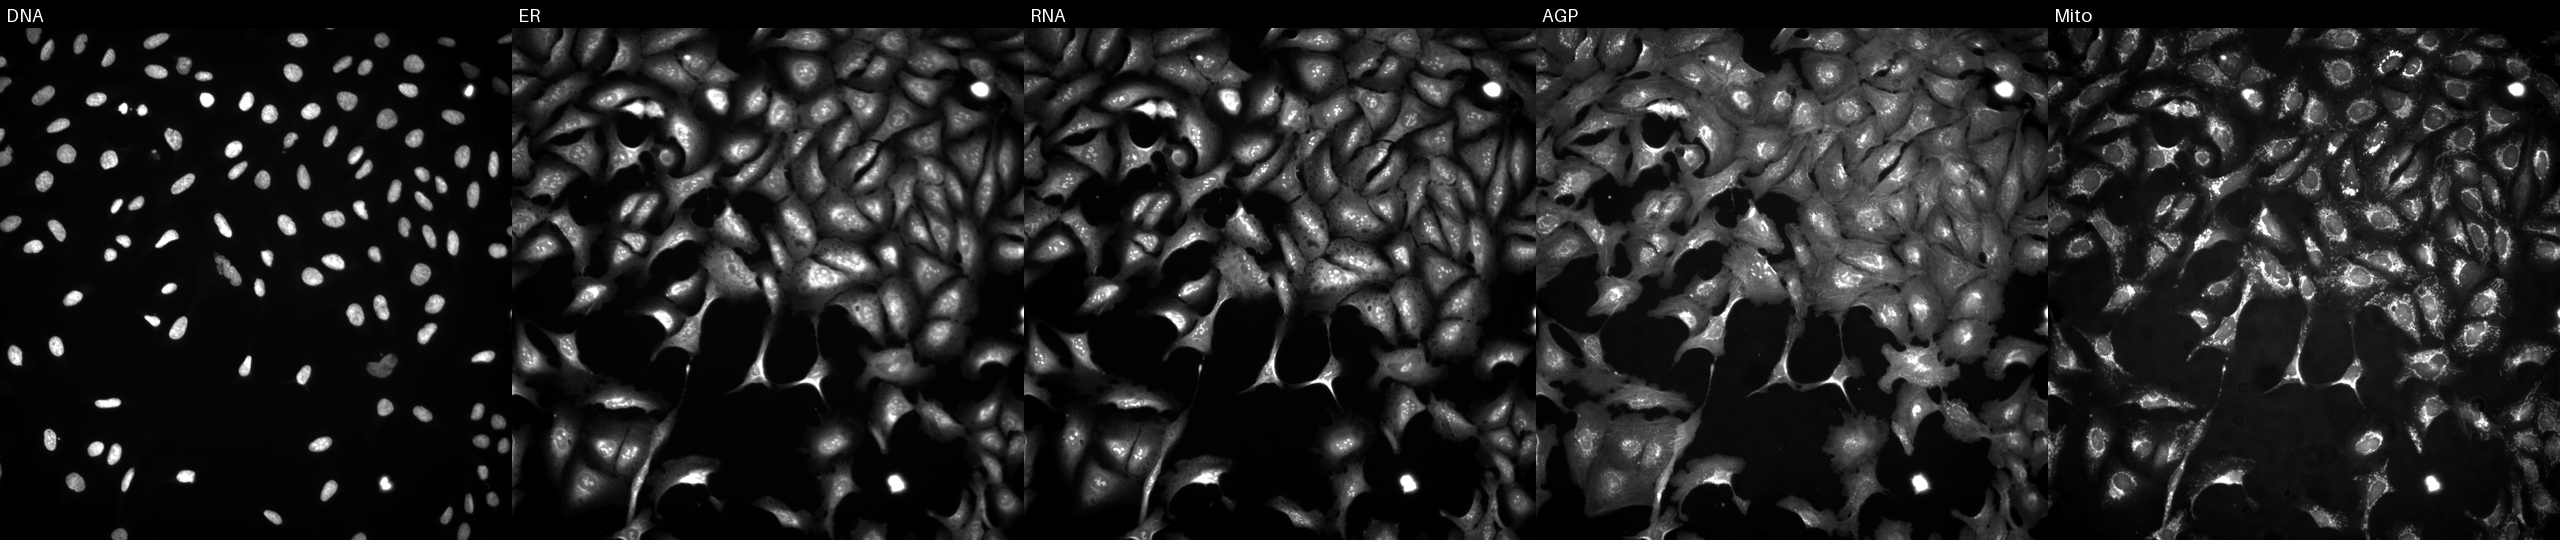
Five-channel Cell Painting image of U2OS cells with SRSF1 overexpressed (ORF). Panels show, left to right, Hoechst 33342, concanavalin A, SYTO 14, phalloidin and WGA, MitoTracker. Source 4, plate BR00124787, well J24.